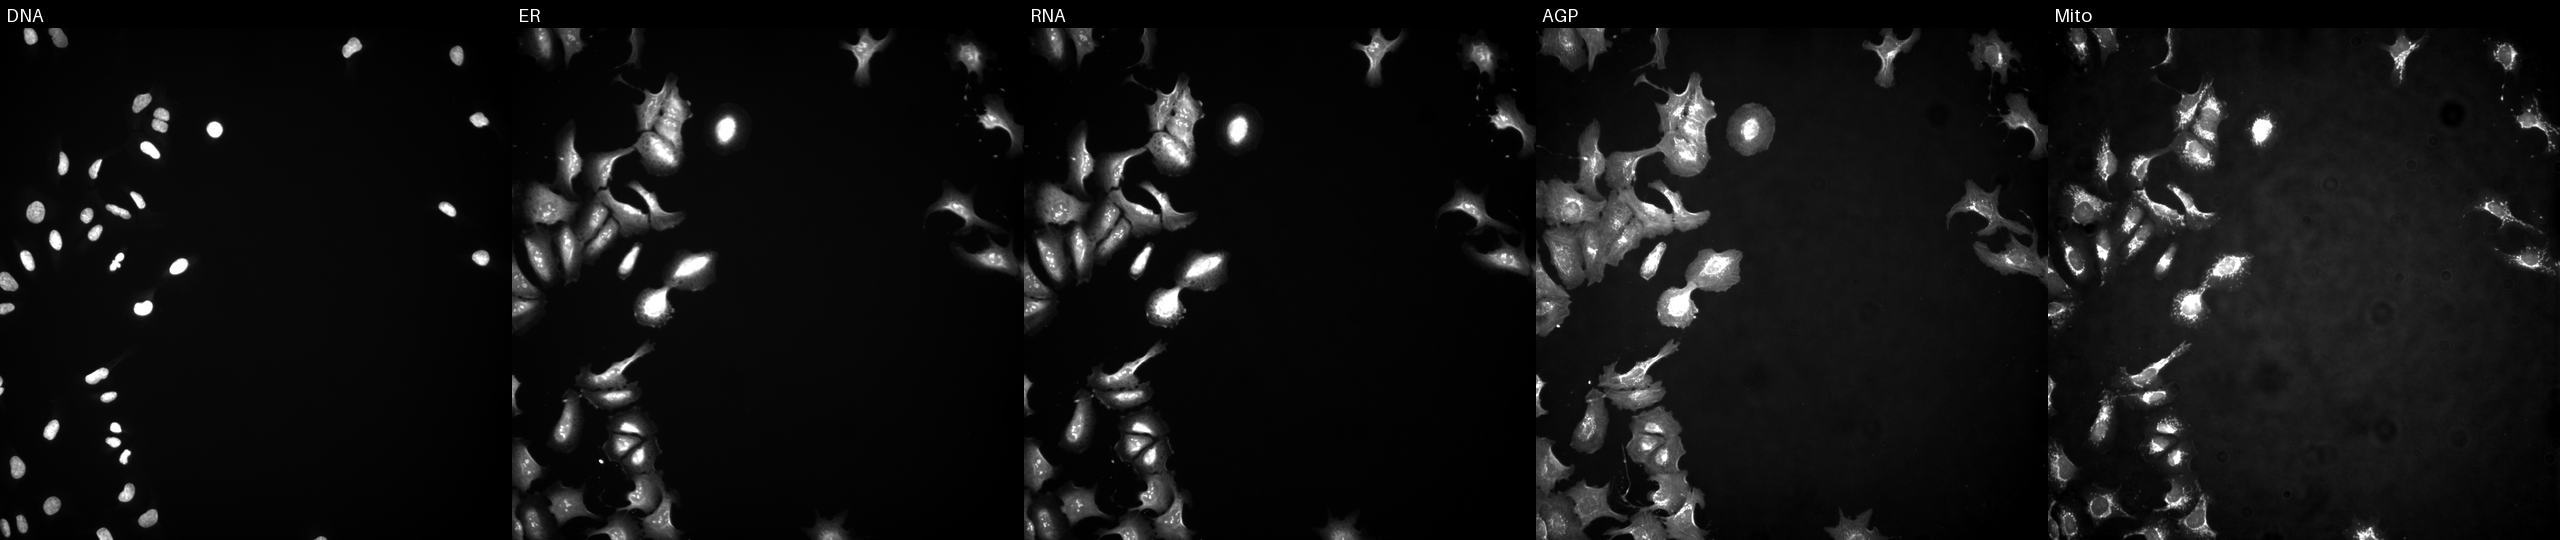
High-content fluorescence microscopy (Cell Painting). Cell line: U2OS. Perturbation: with CREB3 overexpressed (ORF) (JUMP id JCP2022_907125). From left to right: DNA, ER, RNA, AGP, and Mito.